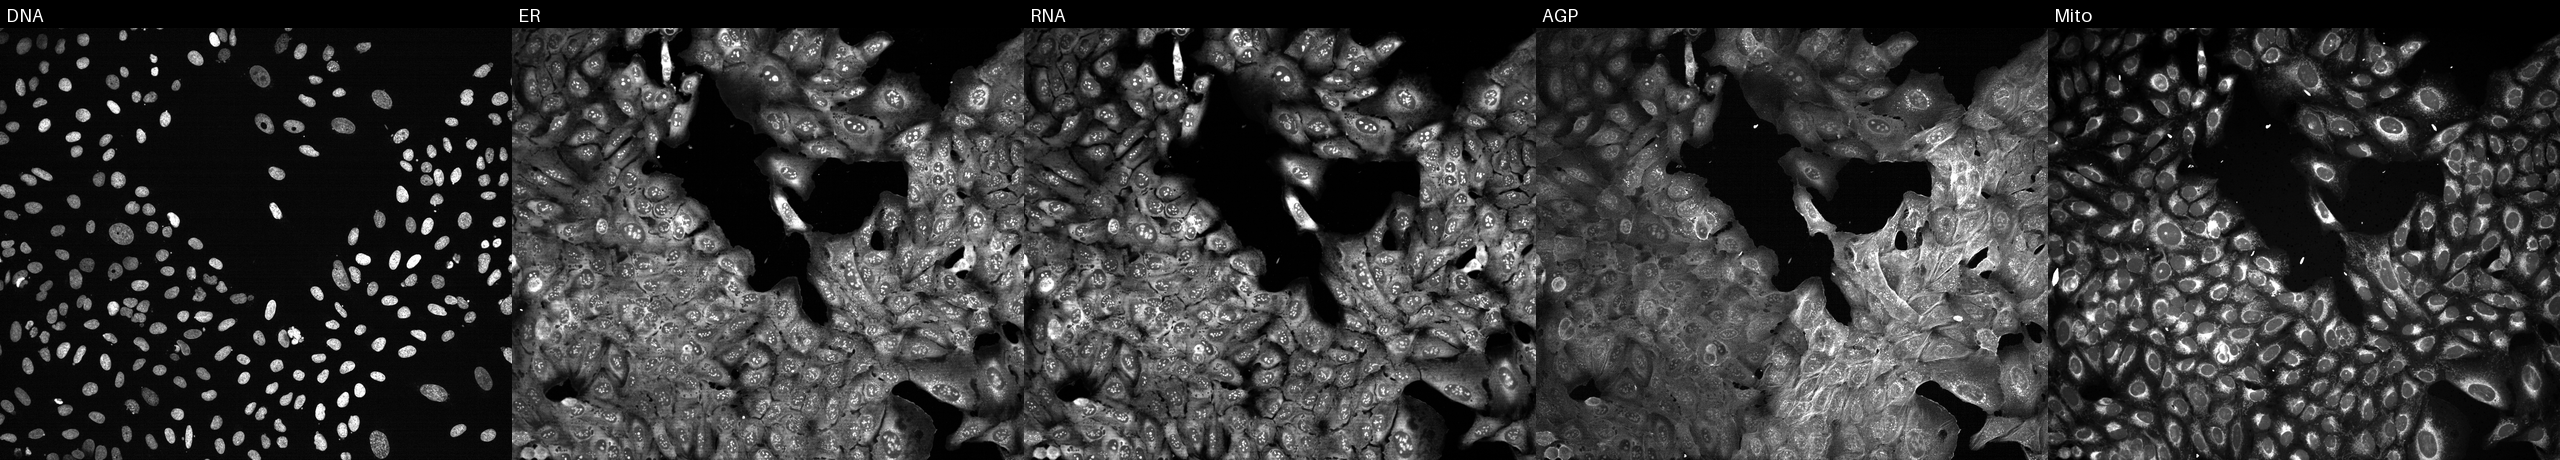
U2OS cells, Cell Painting assay, with ATP1A2 knocked out by CRISPR. From left to right: DNA (nuclei); ER (endoplasmic reticulum); RNA (nucleoli and cytoplasmic RNA); AGP (actin cytoskeleton, Golgi, and plasma membrane); Mito (mitochondria). Each panel is percentile-stretched 16-bit fluorescence.